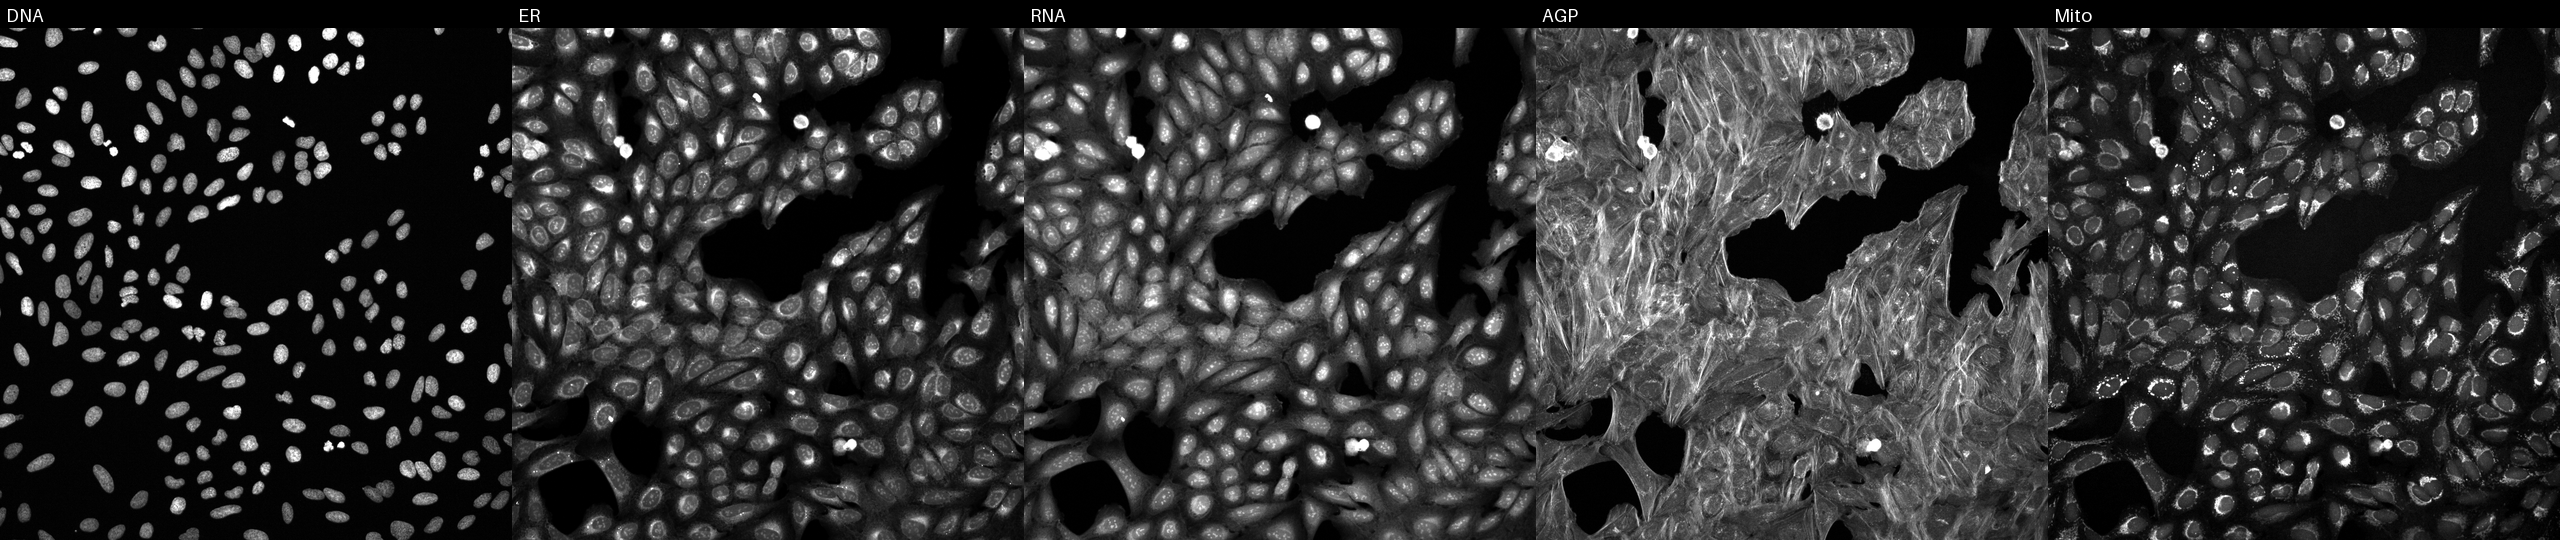
U2OS cells, Cell Painting assay, perturbed with a small-molecule compound (InChIKey USXIPBGGMWLVAU-UHFFFAOYSA-N) [SMILES: Cc1c[nH]c(=NC(=O)c2ccc(OCC3CCCO3)cc2)s1]. Panels show, left to right, Hoechst 33342, concanavalin A, SYTO 14, phalloidin and WGA, MitoTracker. Each panel is percentile-stretched 16-bit fluorescence. Source 6, plate 110000293083, well C16.